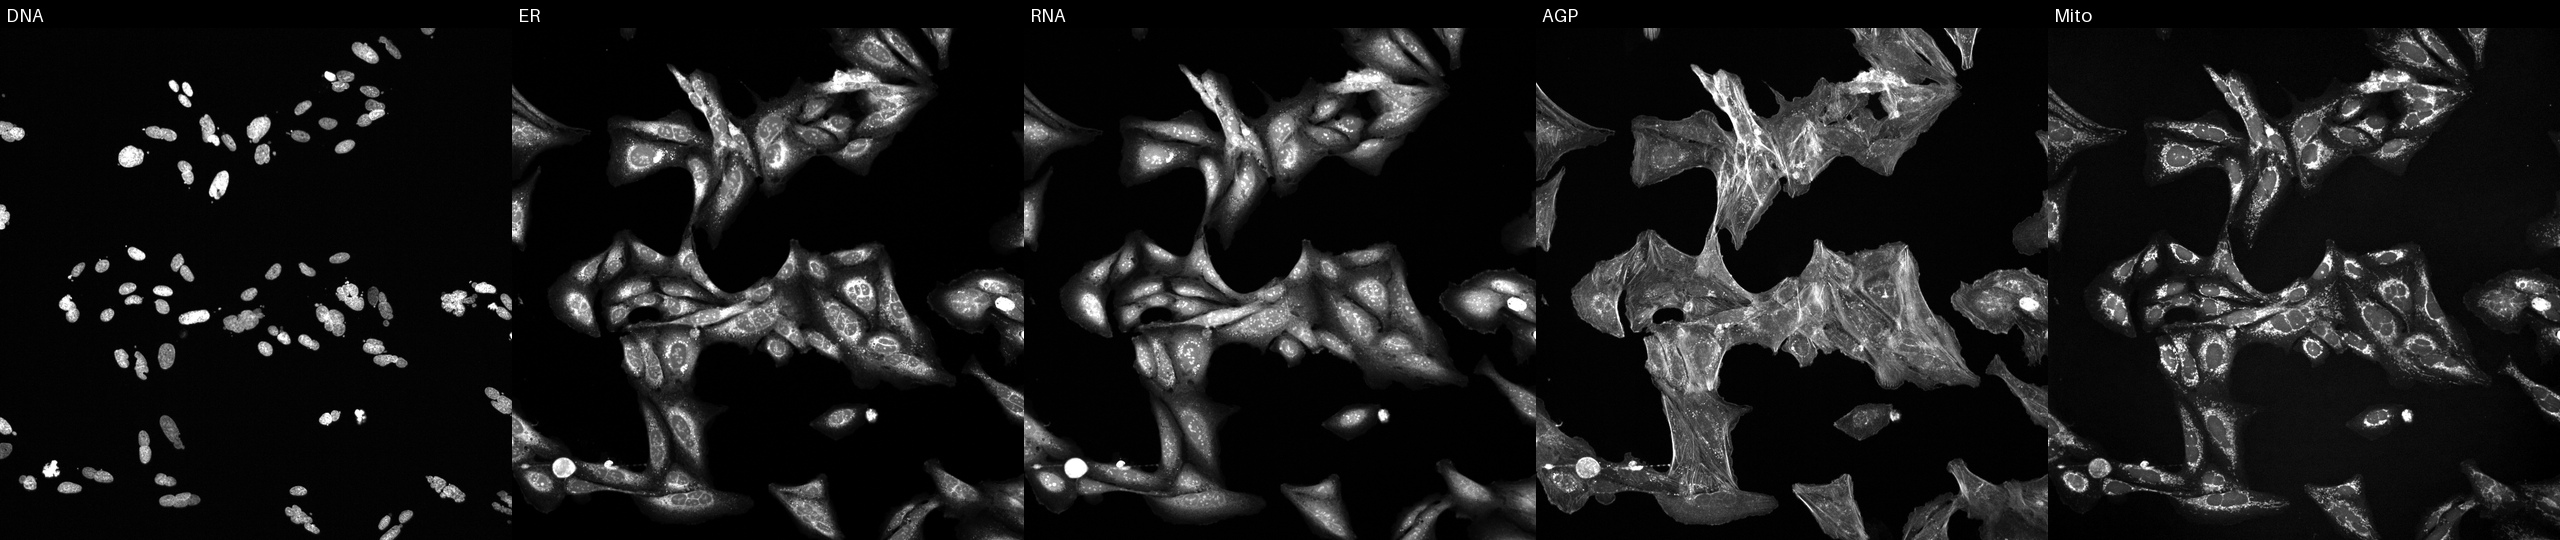
Five-channel Cell Painting image of U2OS cells treated with a small-molecule compound (JUMP id JCP2022_041139). From left to right: Hoechst 33342, concanavalin A, SYTO 14, phalloidin and WGA, MitoTracker.